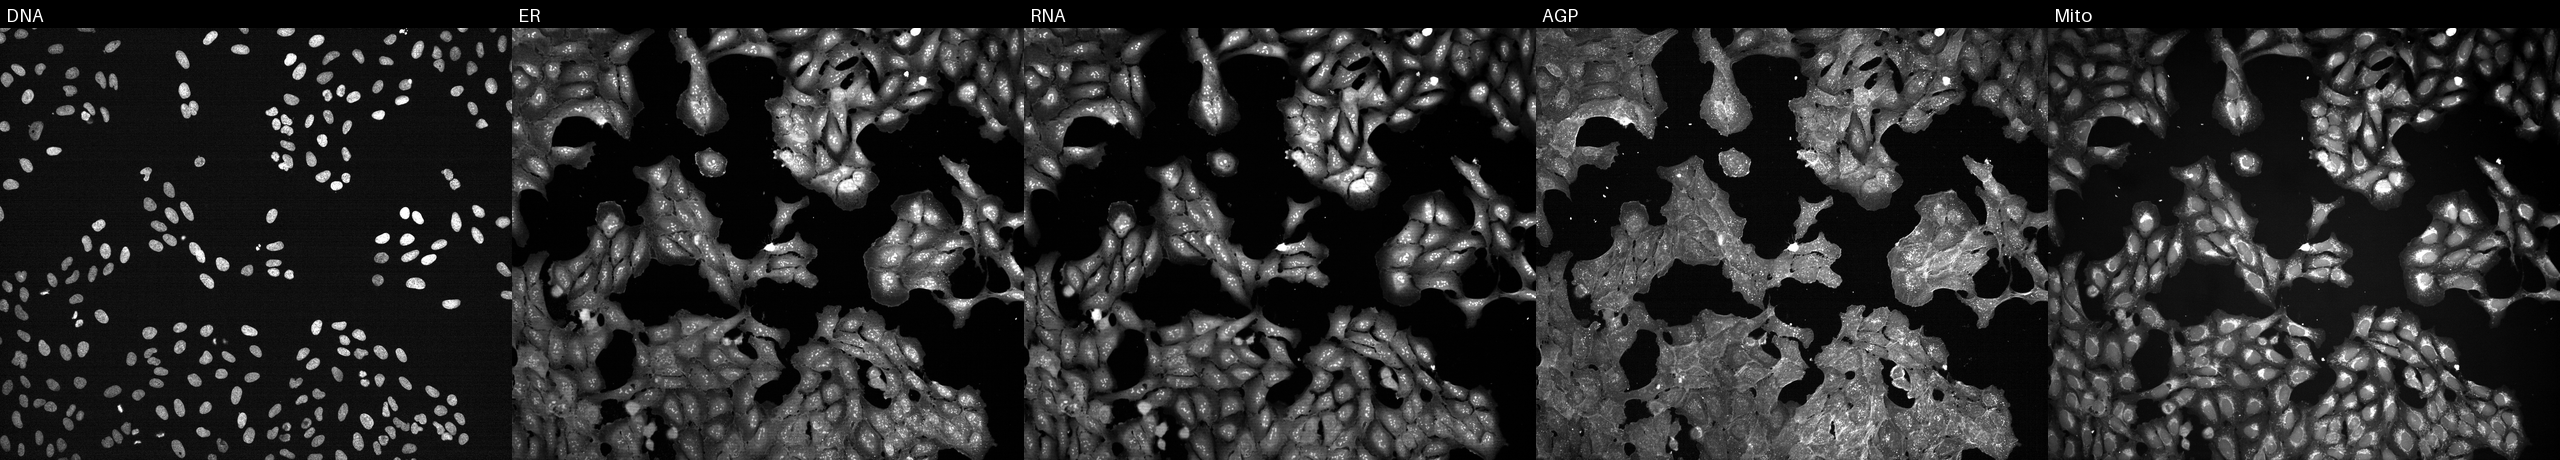
High-content fluorescence microscopy (Cell Painting). Cell line: U2OS. Perturbation: exposed to a small-molecule compound (InChIKey SBDNJUWAMKYJOX-UHFFFAOYSA-N) (JUMP id JCP2022_082046). Panels show, left to right, DNA (nuclei); ER (endoplasmic reticulum); RNA (nucleoli and cytoplasmic RNA); AGP (actin cytoskeleton, Golgi, and plasma membrane); Mito (mitochondria). Source 7, plate CP2-SC1-25, well L02.